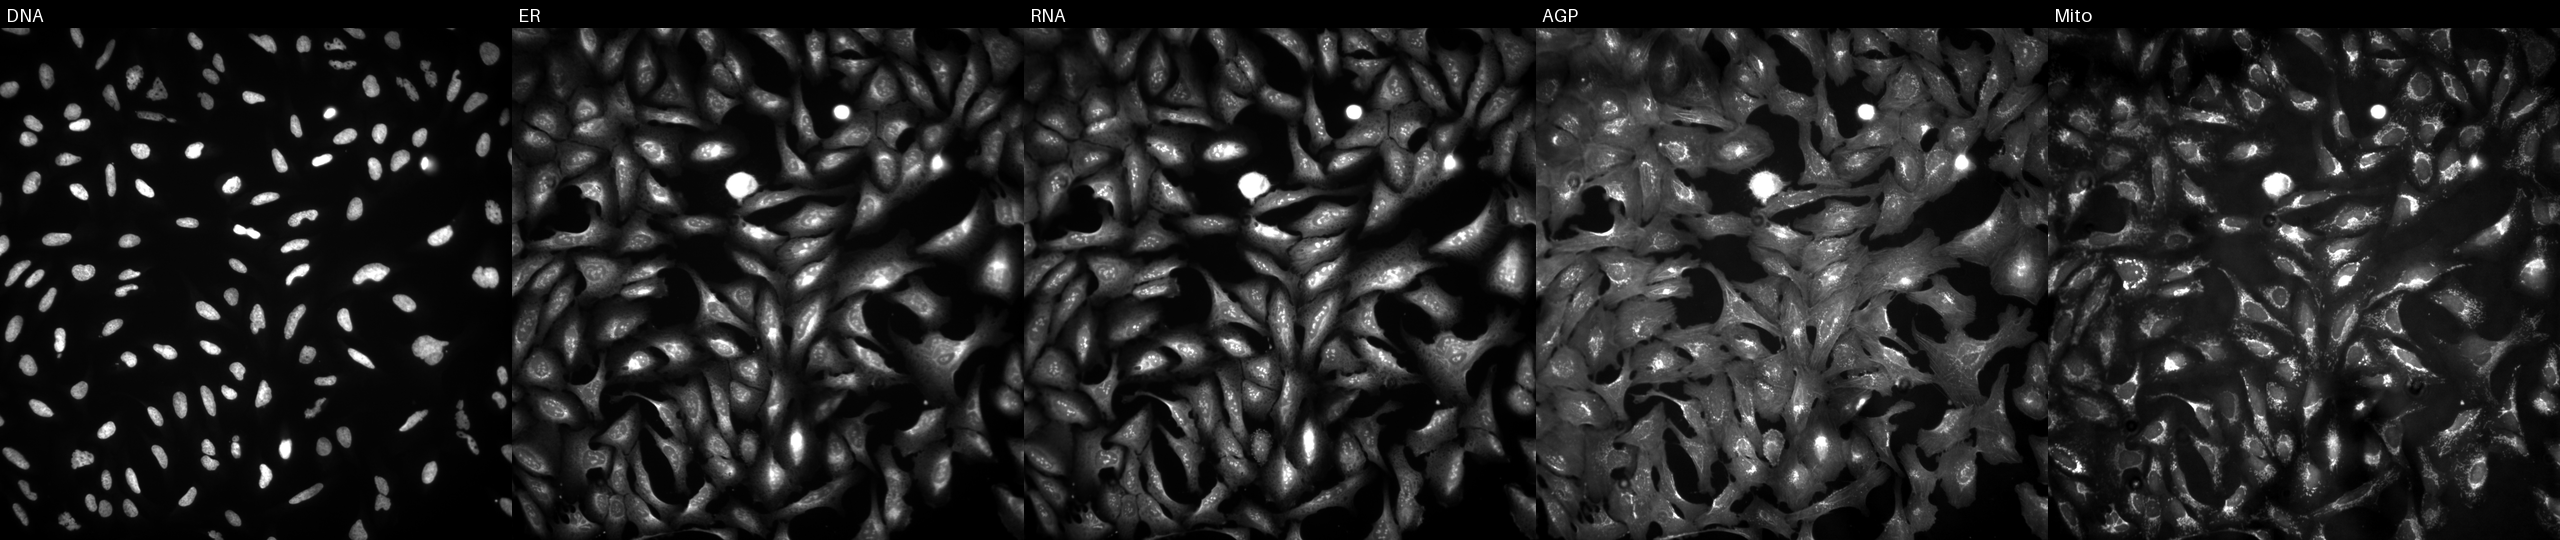
JUMP Cell Painting — ORF plate. U2OS cells transduced with an ORF construct for LMNB1. The five panels, left to right, show DNA, ER, RNA, AGP, and Mito.